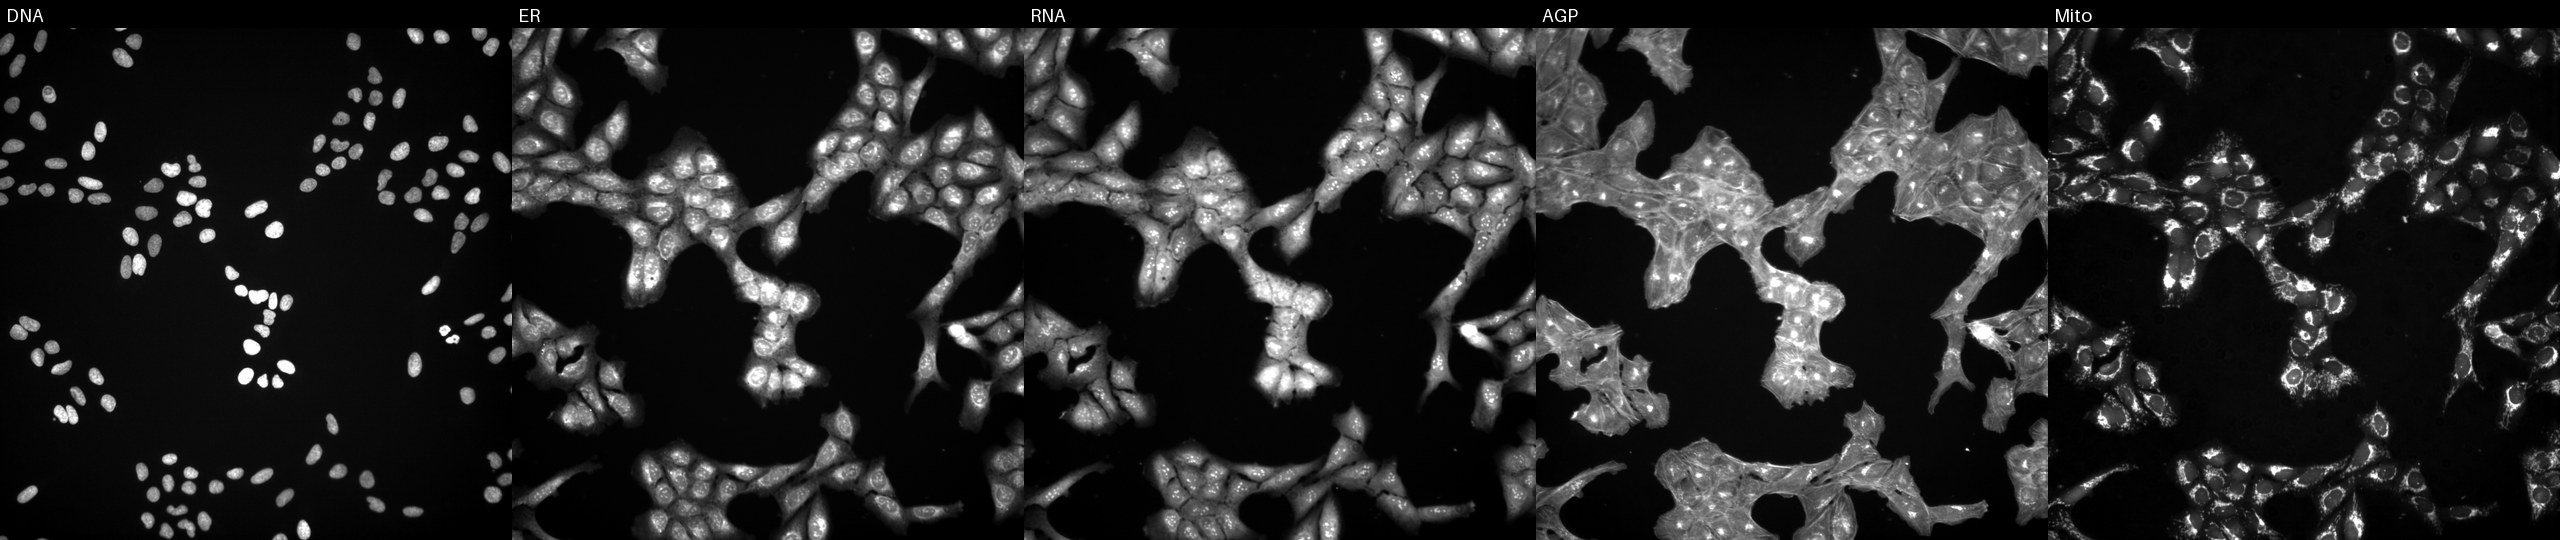
This image strip shows the five Cell Painting channels for a single field of U2OS cells exposed to a small-molecule compound (InChIKey SGRYPYWGNKJSDL-UHFFFAOYSA-N). Panels show, left to right, DNA (nuclei); ER (endoplasmic reticulum); RNA (nucleoli and cytoplasmic RNA); AGP (actin cytoskeleton, Golgi, and plasma membrane); Mito (mitochondria).